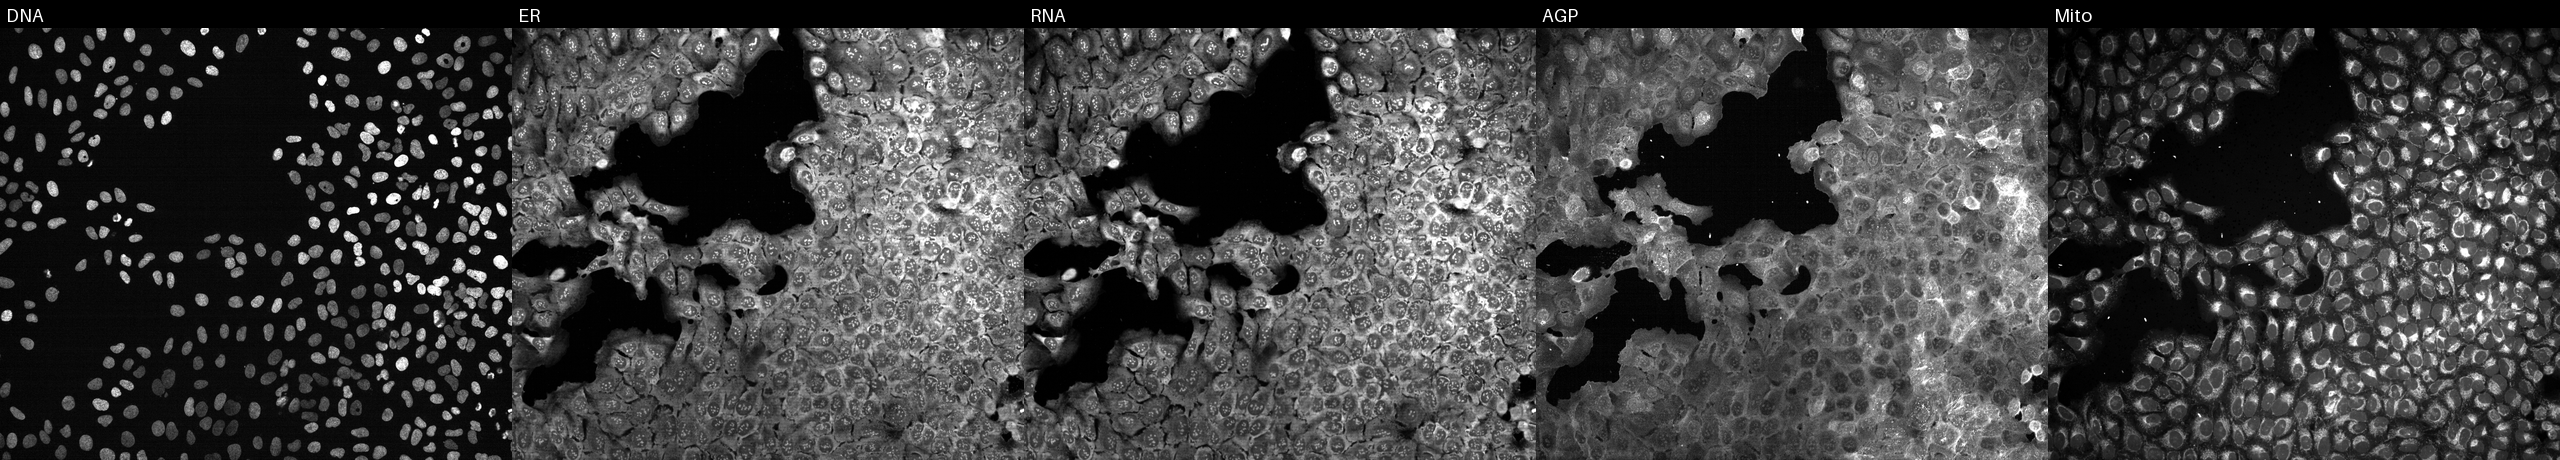
Five-channel Cell Painting image of U2OS cells with a non-targeting CRISPR guide (negative control). Panels show, left to right, Hoechst 33342, concanavalin A, SYTO 14, phalloidin and WGA, MitoTracker. Source 13, plate CP-CC9-R2-02, well D02.